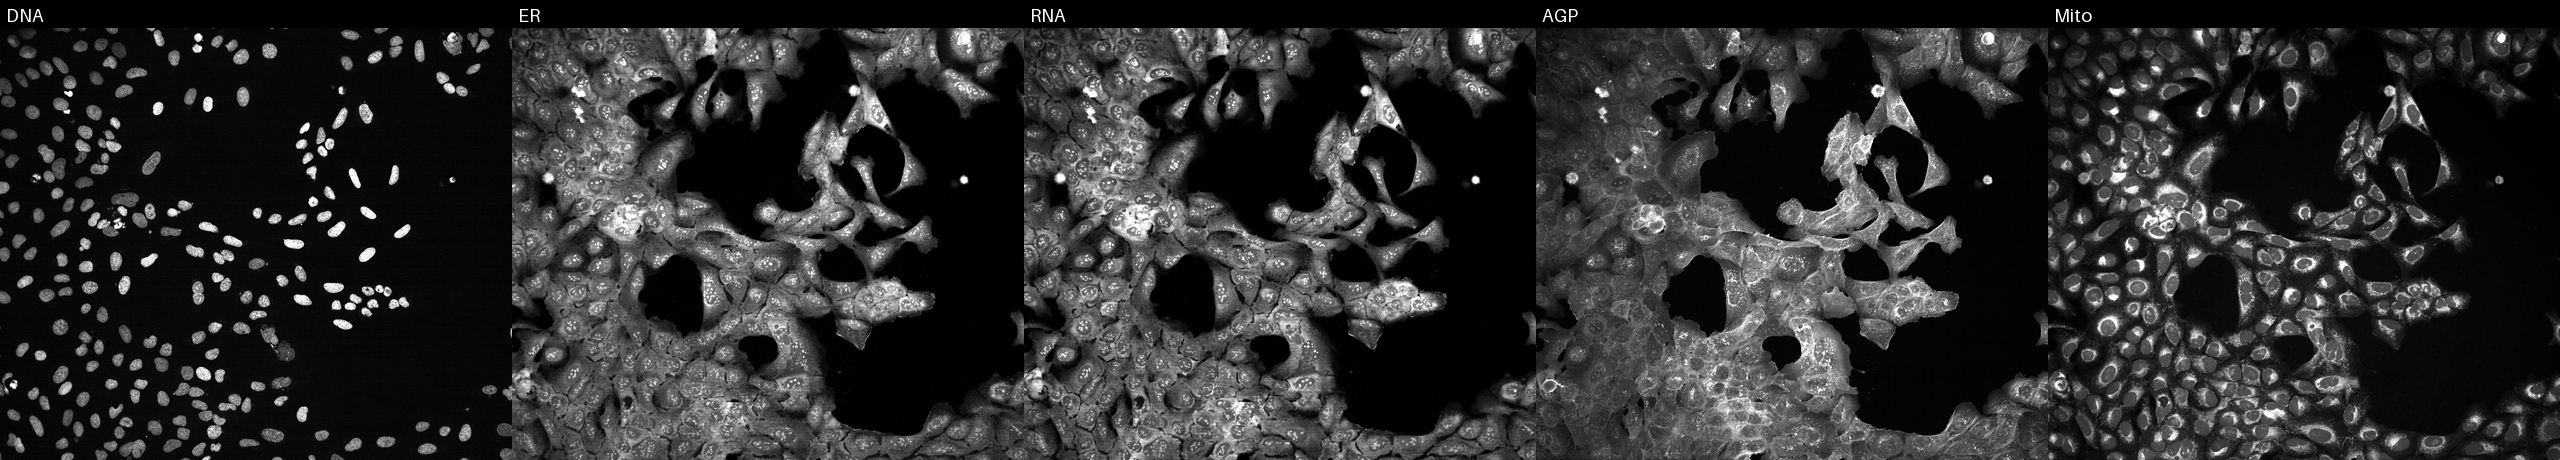
High-content fluorescence microscopy (Cell Painting). Cell line: U2OS. Perturbation: following CRISPR knockout of CTSE (JUMP id JCP2022_801571). Channels (left→right): DNA, ER, RNA, AGP, and Mito.